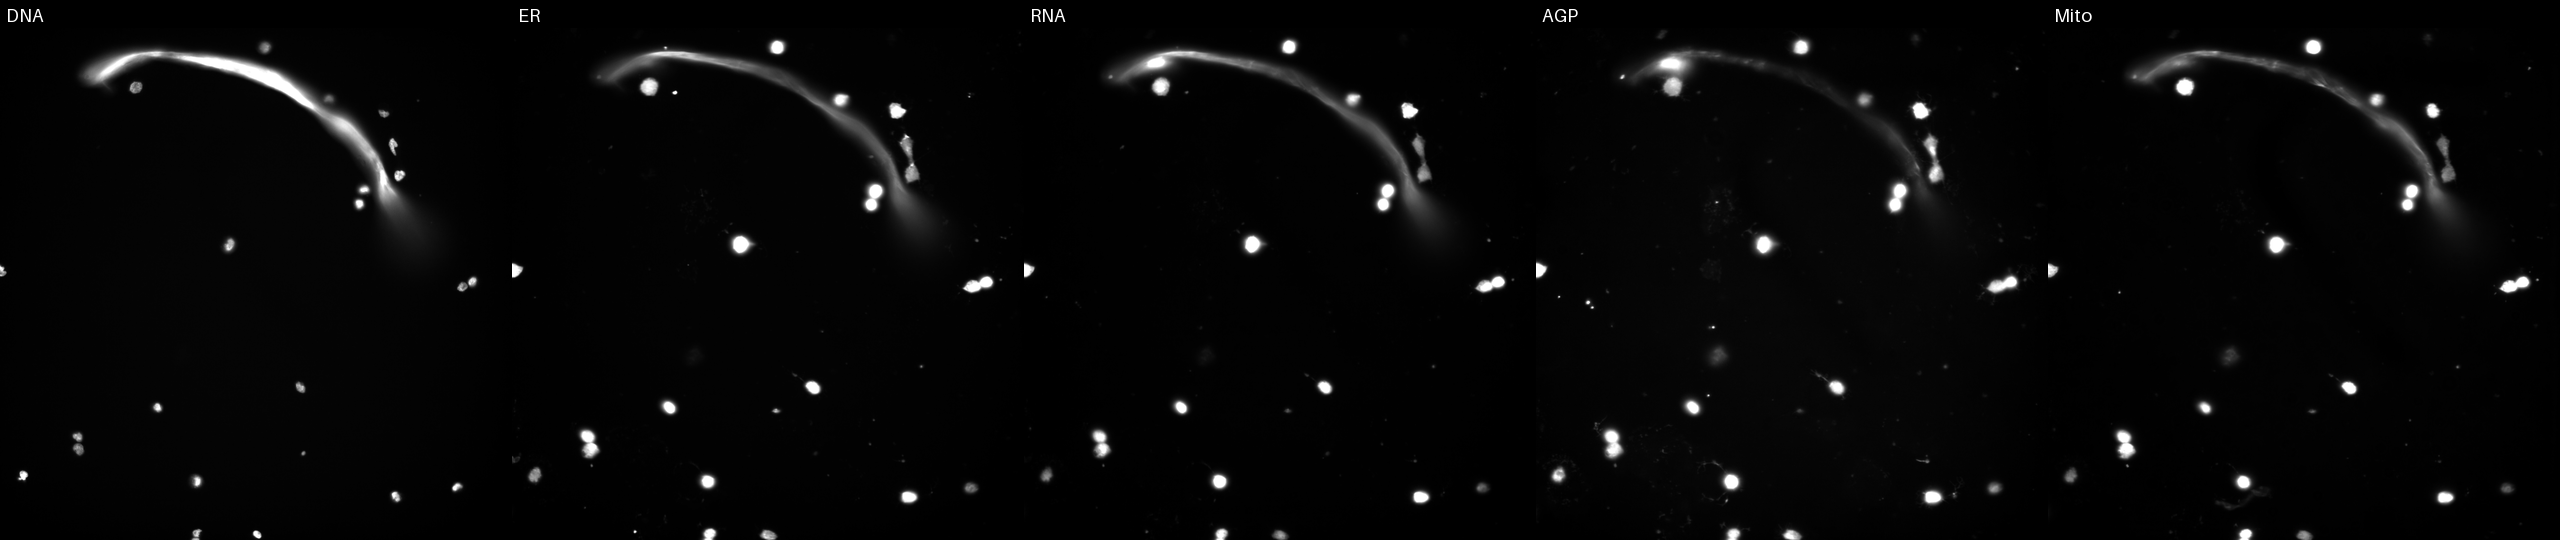
Channels (left→right): DNA, ER, RNA, AGP, and Mito. U2OS osteosarcoma cells treated with a small-molecule compound [SMILES: Cc1ccc(C=C2CNCC(=Cc3ccc(C)cc3)C2=O)cc1] (JUMP id JCP2022_069131). Cell Painting assay, JUMP-CP dataset. Source 3, plate JCPQC053, well G18.